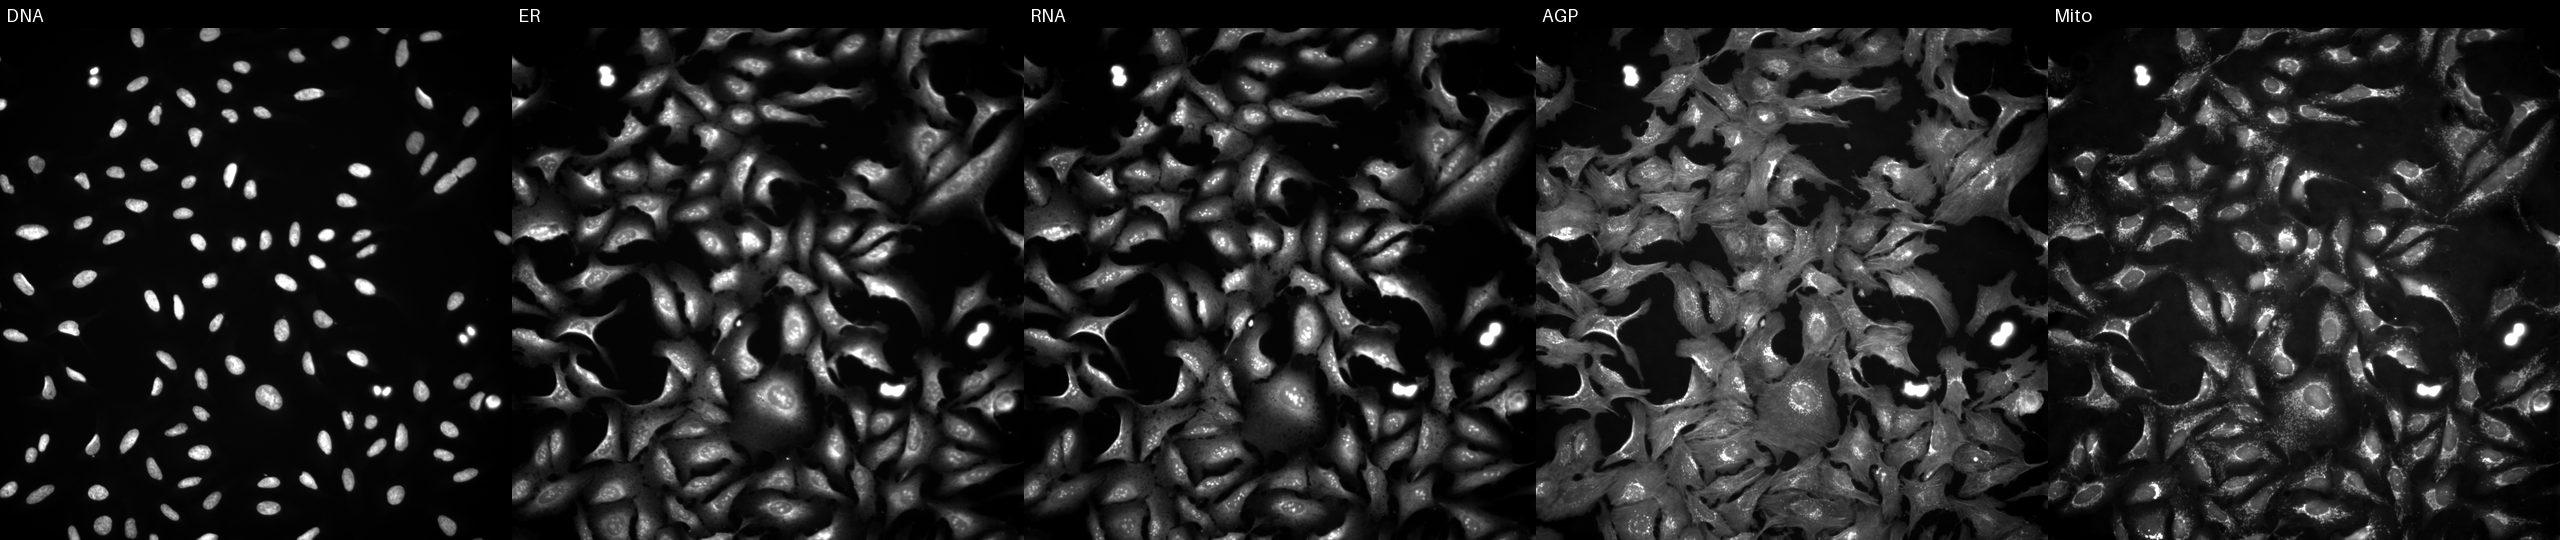
This image strip shows the five Cell Painting channels for a single field of U2OS cells transduced with an ORF construct for AKT2 (JUMP id JCP2022_909950). Panels show, left to right, DNA (nuclei); ER (endoplasmic reticulum); RNA (nucleoli and cytoplasmic RNA); AGP (actin cytoskeleton, Golgi, and plasma membrane); Mito (mitochondria). Source 4, plate BR00123945, well B16.